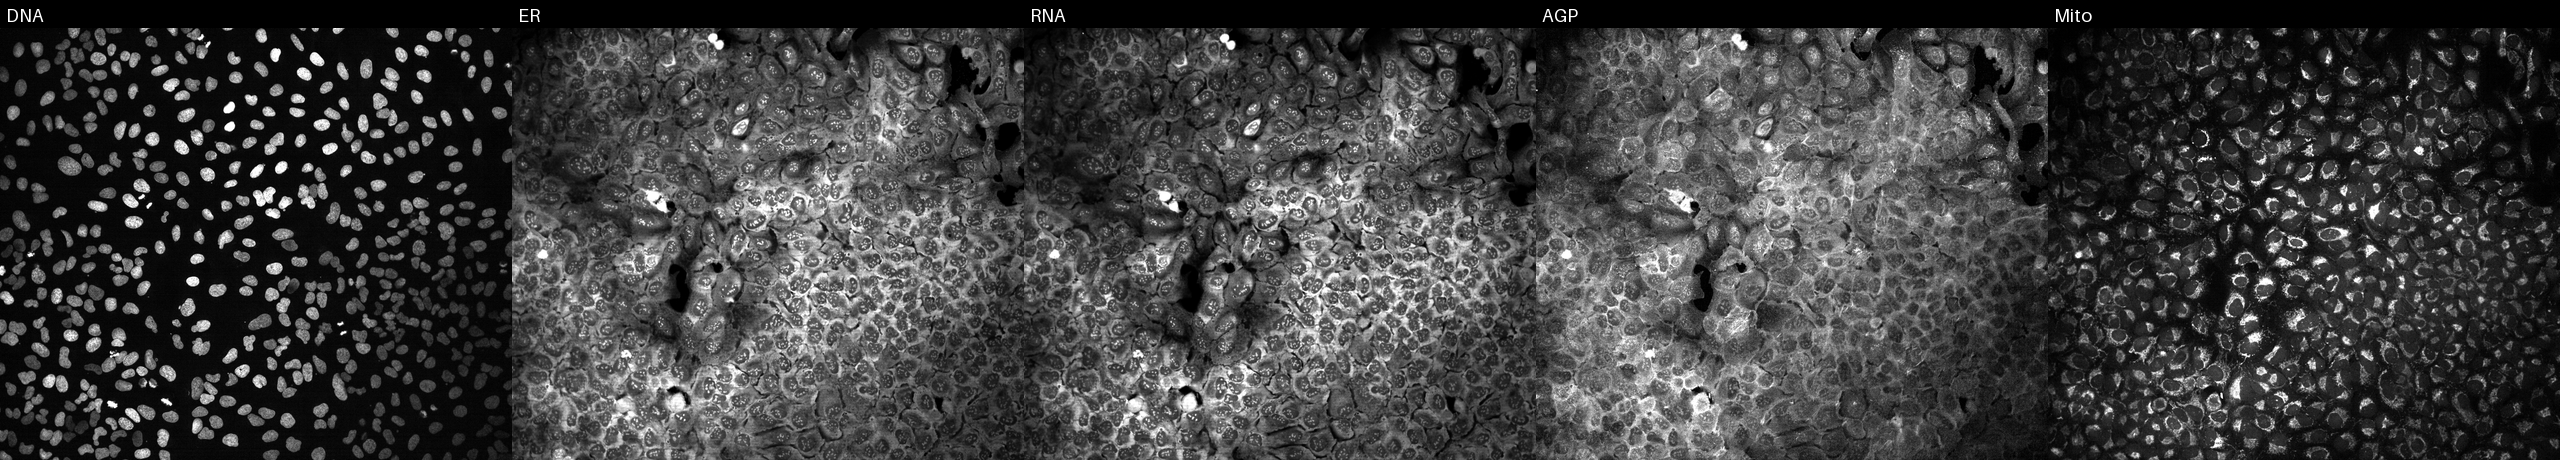
JUMP Cell Painting — CRISPR plate. U2OS cells with GLUD1 knocked out by CRISPR. From left to right: DNA (nuclei); ER (endoplasmic reticulum); RNA (nucleoli and cytoplasmic RNA); AGP (actin cytoskeleton, Golgi, and plasma membrane); Mito (mitochondria). Source 13, plate CP-CC9-R3-01, well M20.